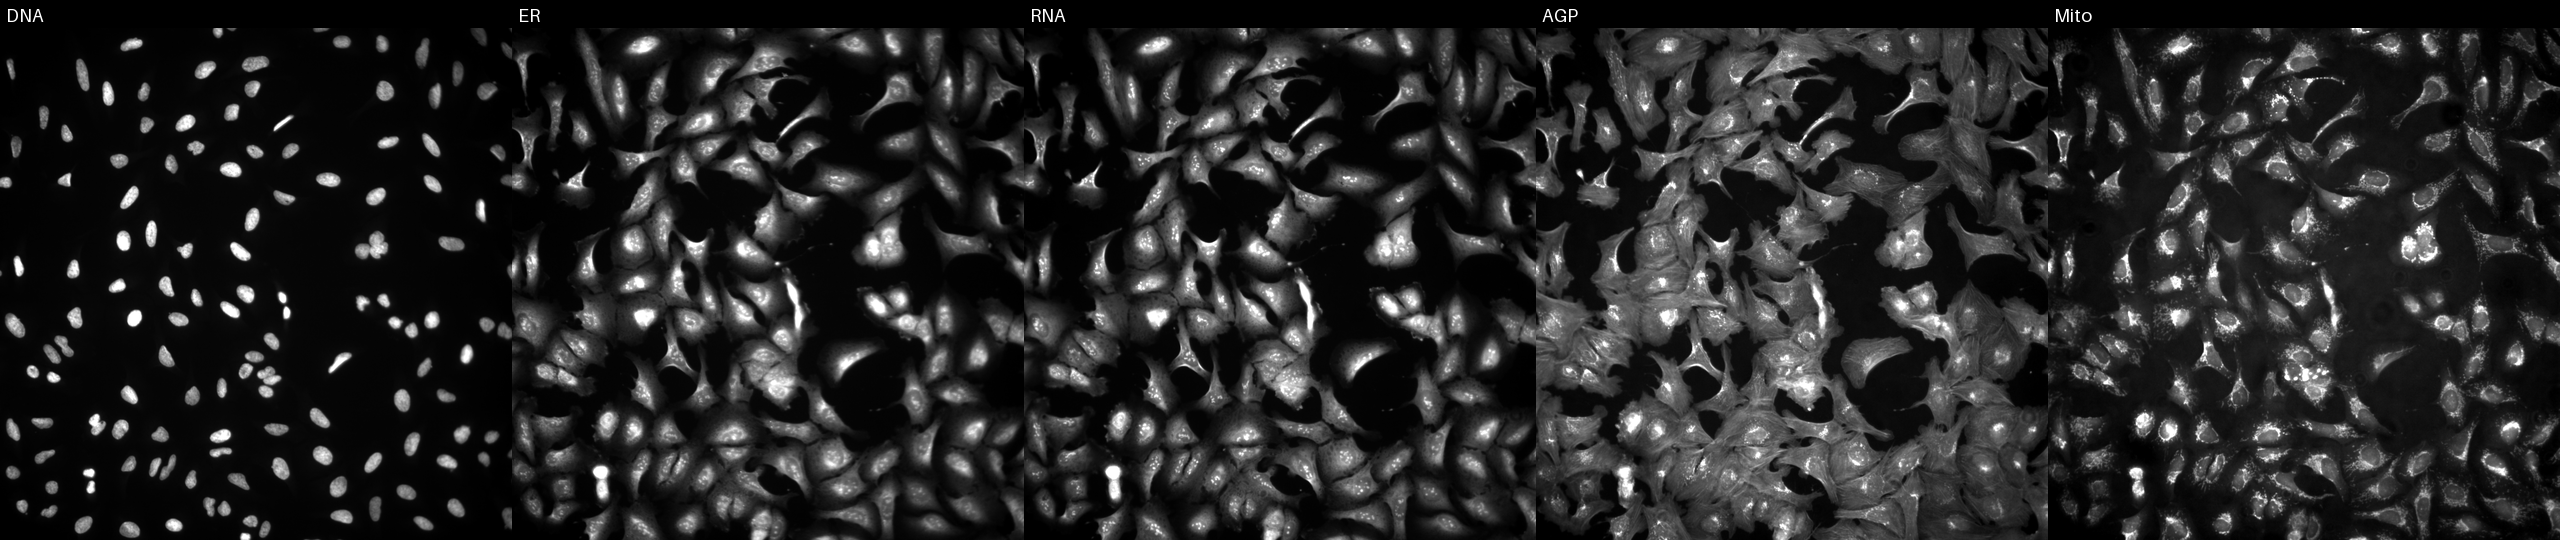
Five-channel Cell Painting image of U2OS cells with MALSU1 overexpressed (ORF). The five panels, left to right, show DNA (nuclei); ER (endoplasmic reticulum); RNA (nucleoli and cytoplasmic RNA); AGP (actin cytoskeleton, Golgi, and plasma membrane); Mito (mitochondria).